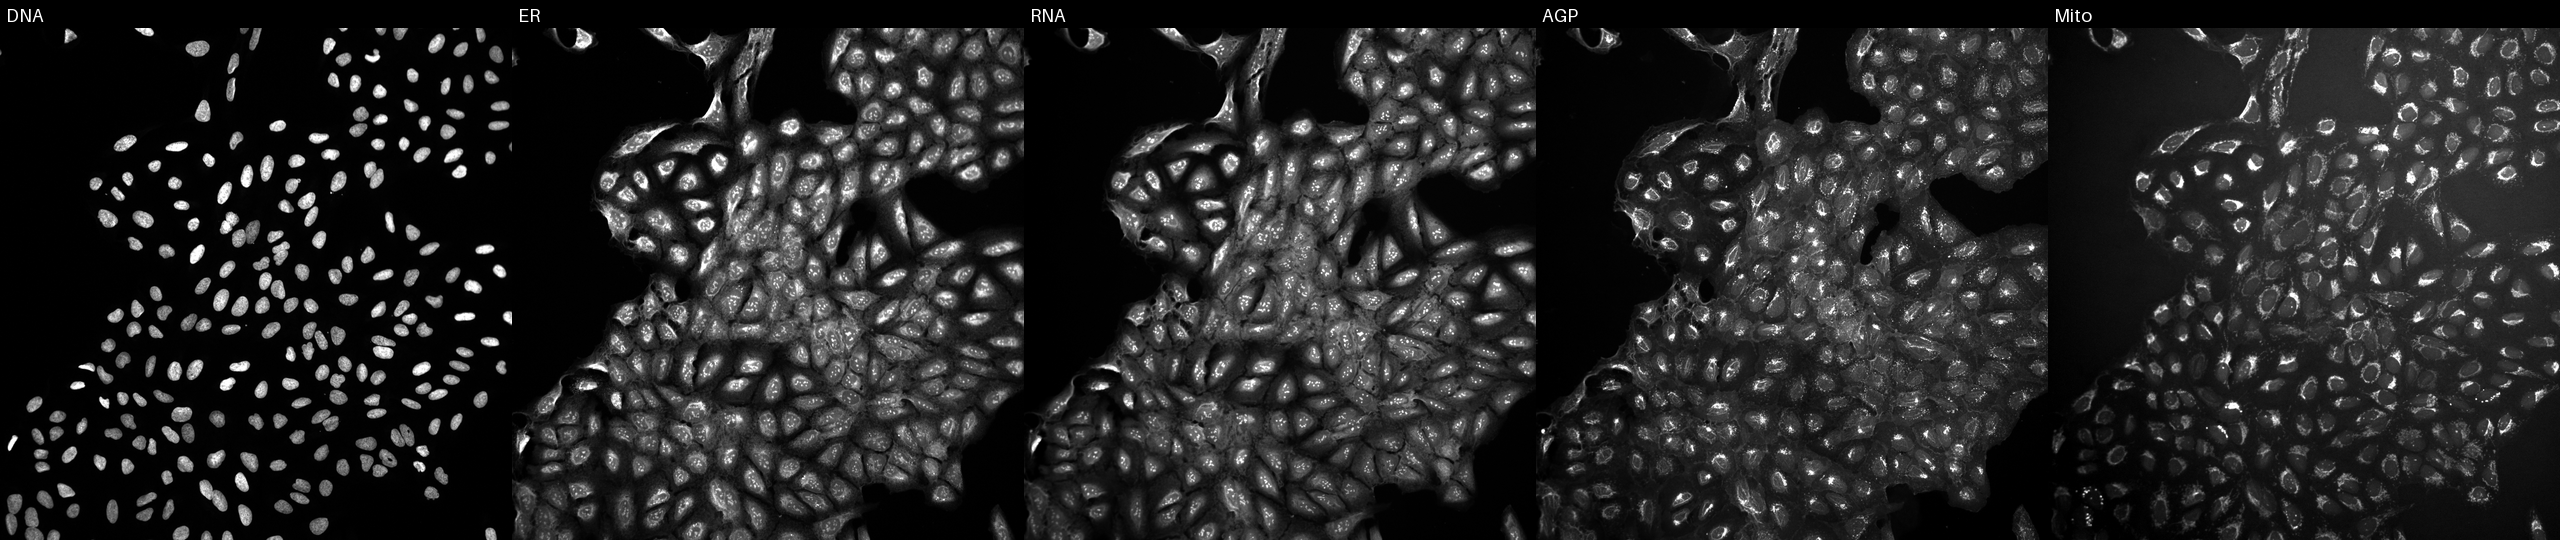
JUMP Cell Painting — TARGET2 plate. U2OS cells exposed to a small-molecule compound (InChIKey WRLVHADVOGFZOZ-UHFFFAOYSA-N) [SMILES: CCOc1ccccc1N=Nc1c(C)[nH]n(-c2nc(-c3ccccc3)cs2)c1=O]. From left to right: DNA, ER, RNA, AGP, and Mito.